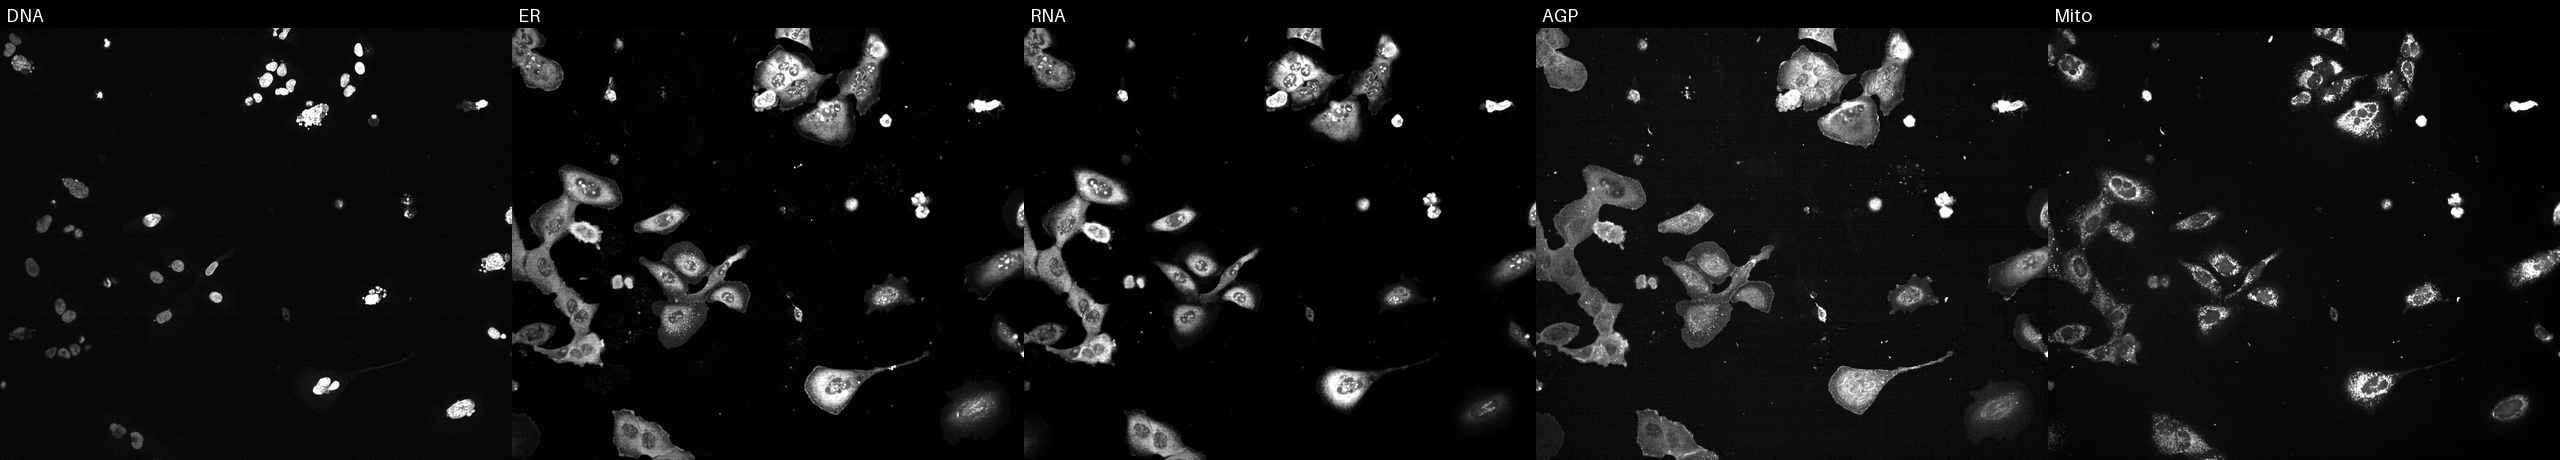
JUMP Cell Painting — CRISPR plate. U2OS cells with PLK1 knocked out by CRISPR (positive control). The five panels, left to right, show DNA, ER, RNA, AGP, and Mito. Source 13, plate CP-CC9-R3-01, well P02.